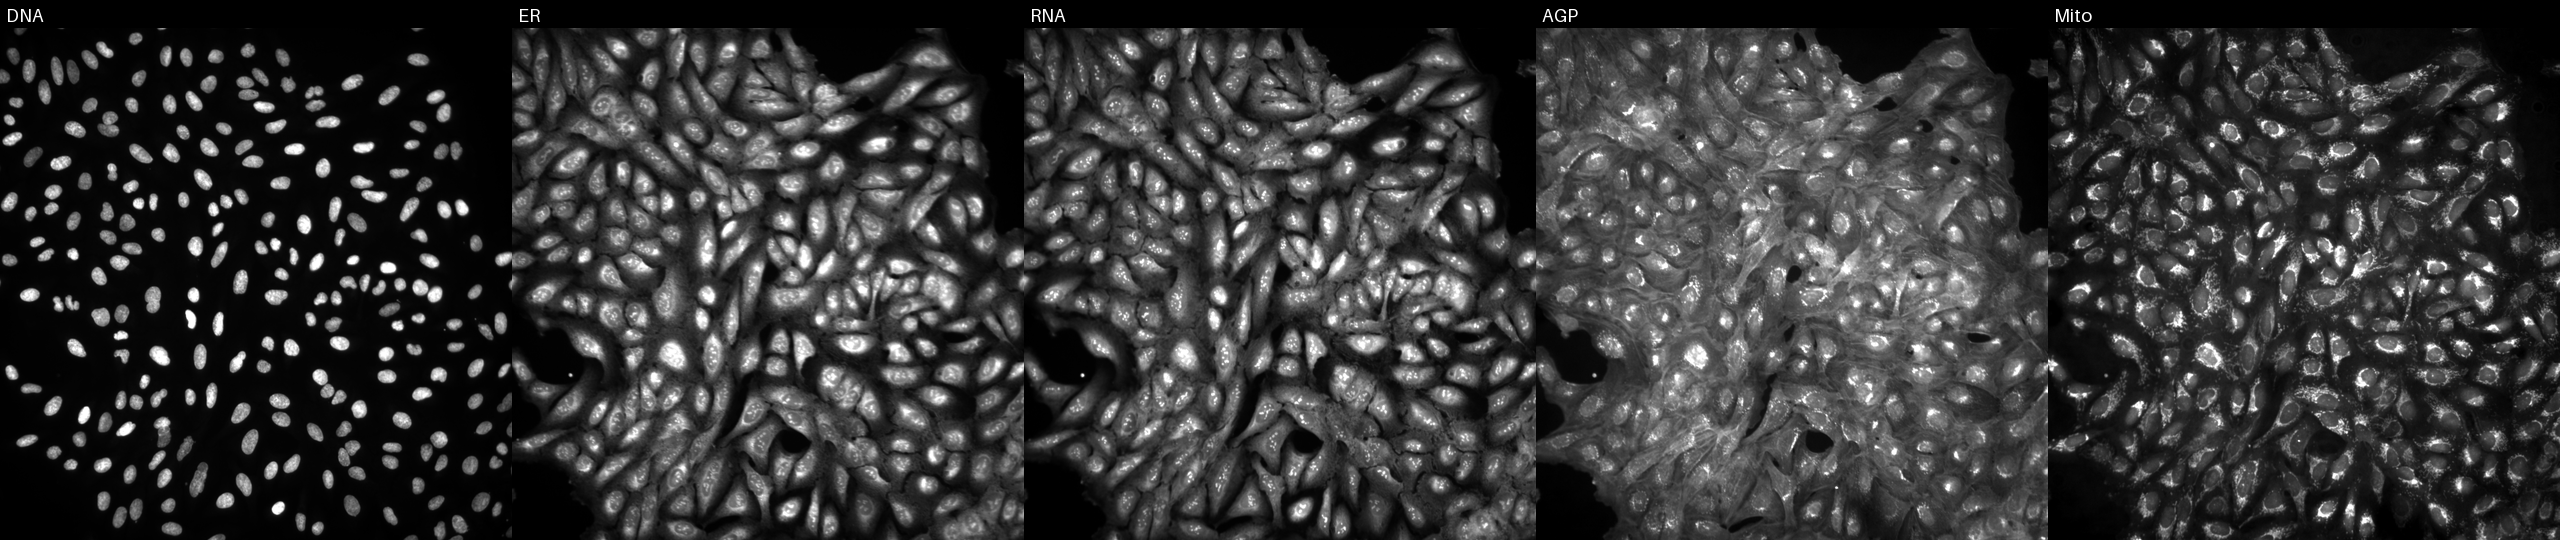
High-content fluorescence microscopy (Cell Painting). Cell line: U2OS. Perturbation: untreated (empty-well control). Panels show, left to right, DNA (nuclei); ER (endoplasmic reticulum); RNA (nucleoli and cytoplasmic RNA); AGP (actin cytoskeleton, Golgi, and plasma membrane); Mito (mitochondria).